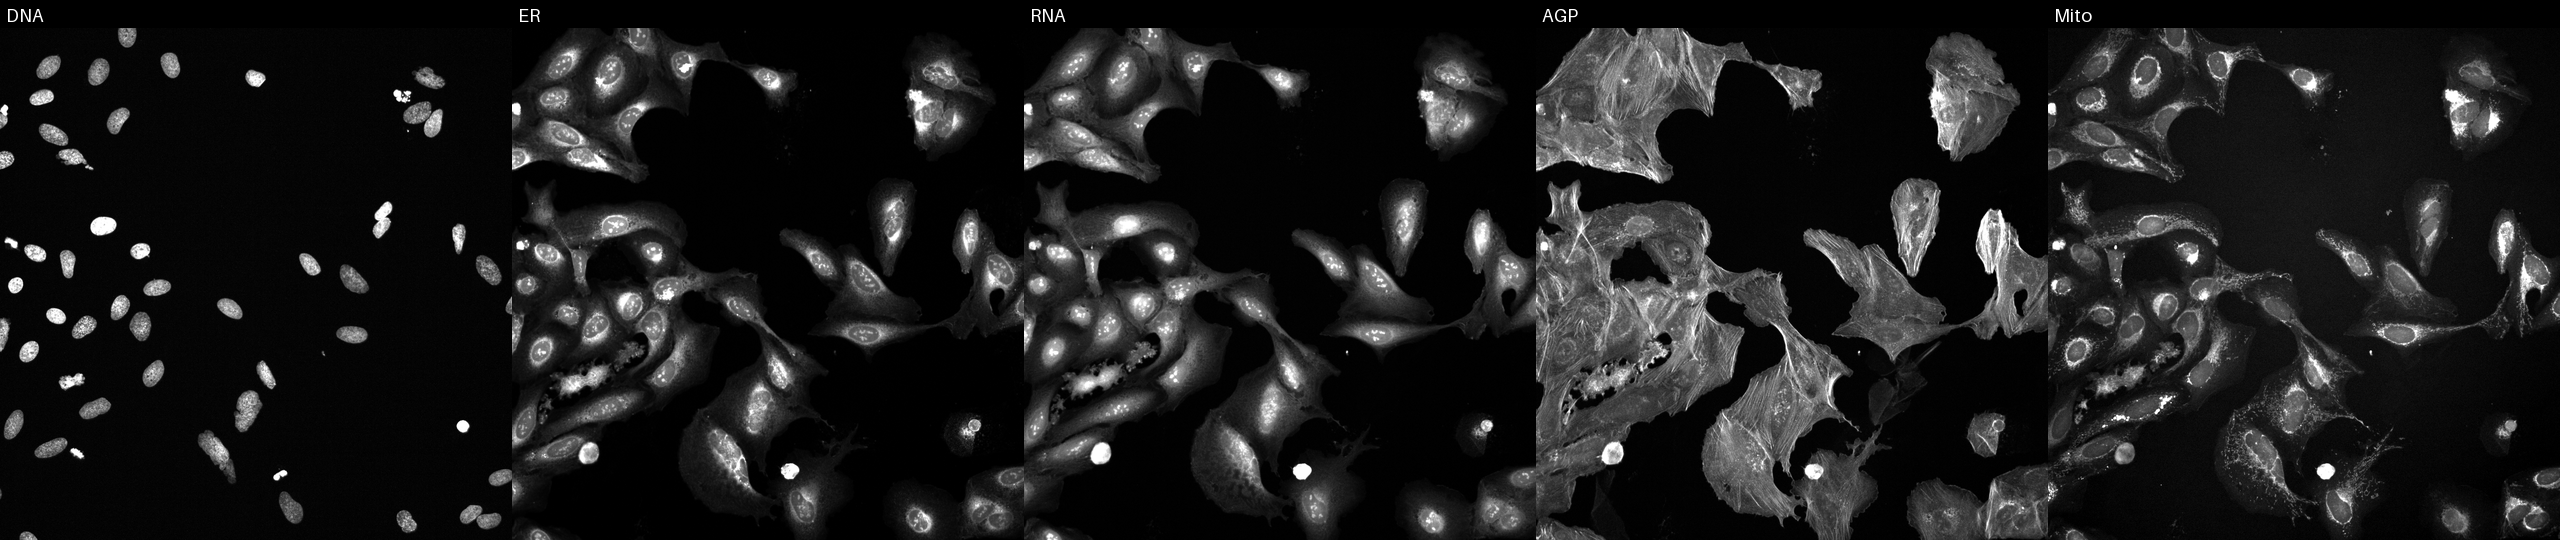
This image strip shows the five Cell Painting channels for a single field of U2OS cells treated with a small-molecule compound (InChIKey GQXSULRYFDAMOO-UHFFFAOYSA-N) (JUMP id JCP2022_027206). Channels (left→right): DNA (nuclei); ER (endoplasmic reticulum); RNA (nucleoli and cytoplasmic RNA); AGP (actin cytoskeleton, Golgi, and plasma membrane); Mito (mitochondria).